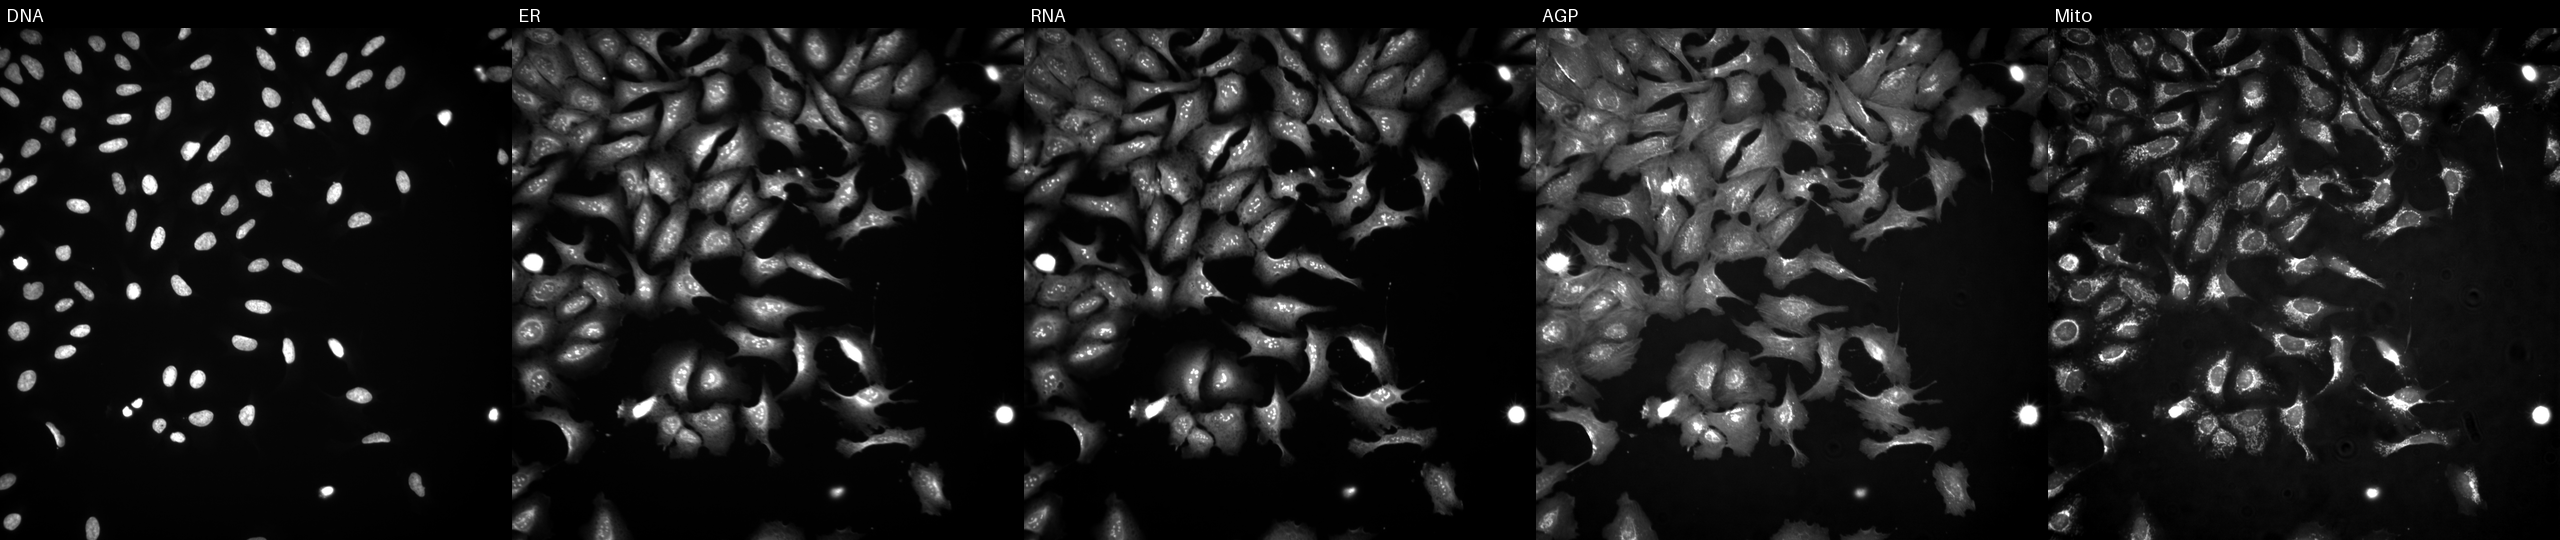
This image strip shows the five Cell Painting channels for a single field of U2OS cells with LUC7L2 overexpressed (ORF). The five panels, left to right, show Hoechst 33342, concanavalin A, SYTO 14, phalloidin and WGA, MitoTracker. Source 4, plate BR00124787, well I17.